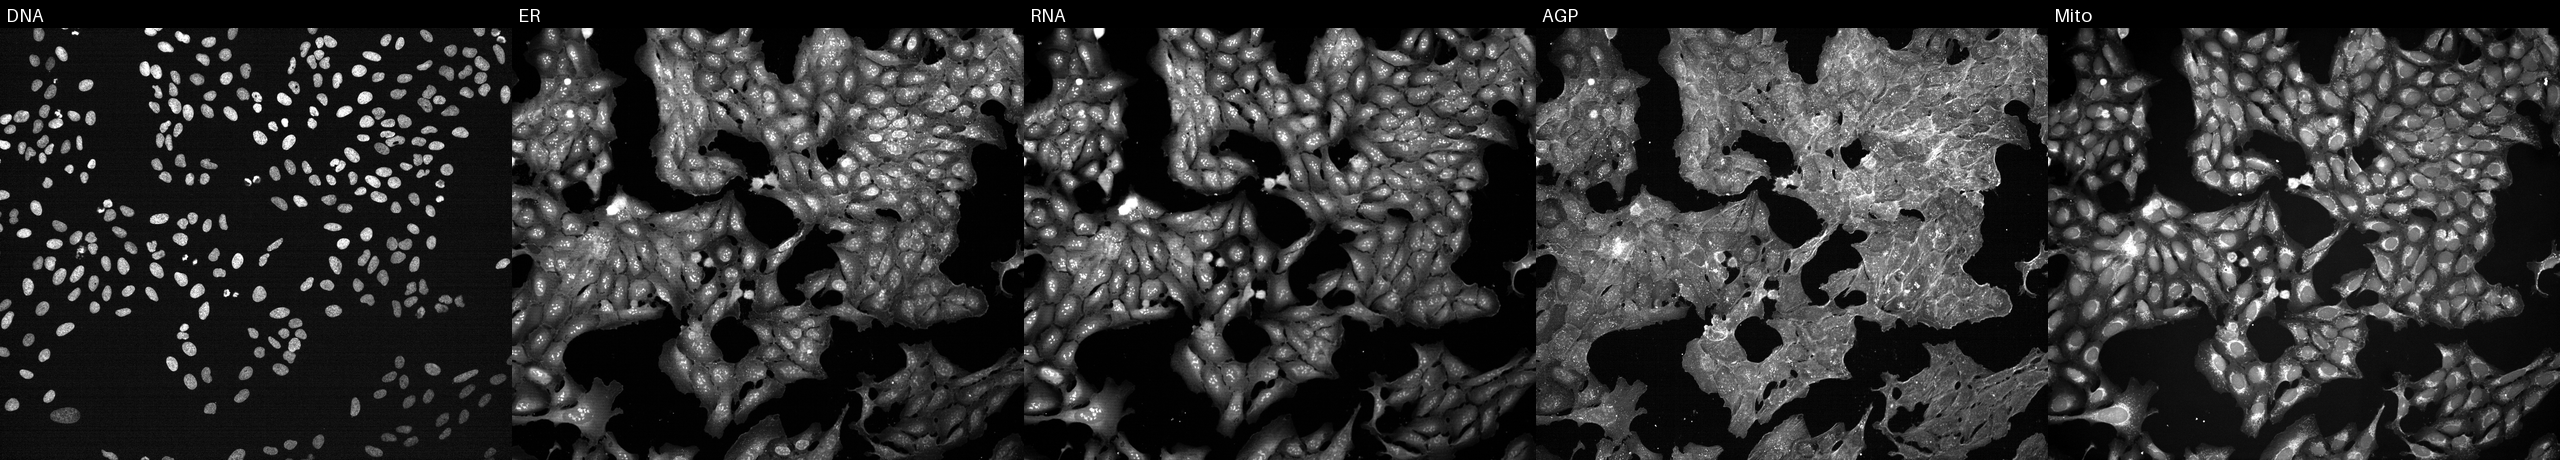
Five-channel Cell Painting image of U2OS cells treated with DMSO vehicle only (negative control). Channels (left→right): Hoechst 33342, concanavalin A, SYTO 14, phalloidin and WGA, MitoTracker. Source 7, plate CP2-SC1-25, well M18.